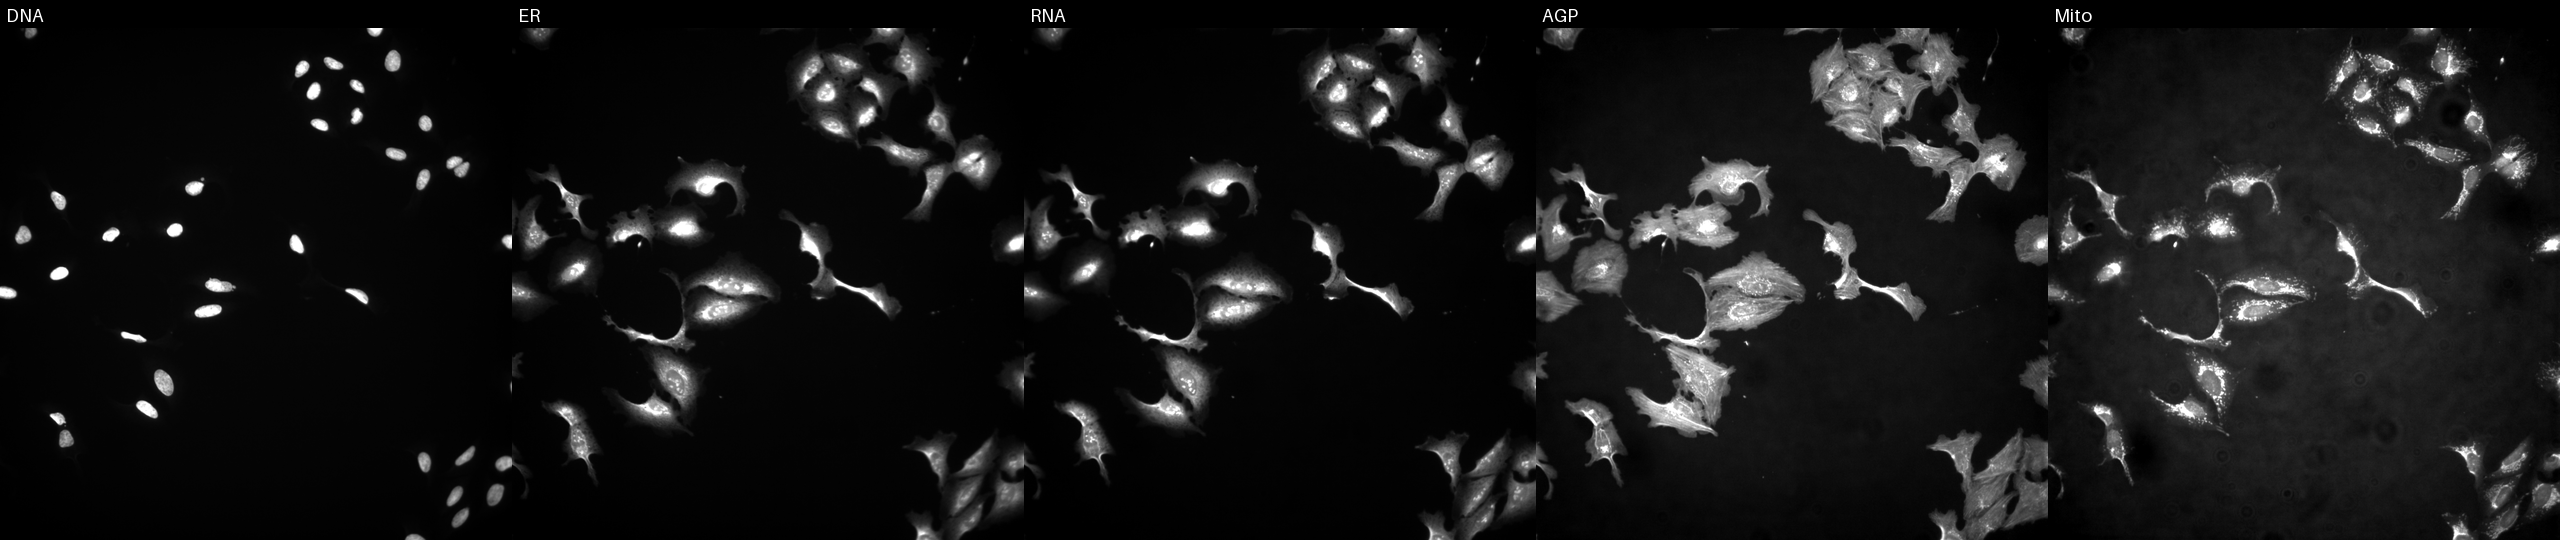
U2OS cells, Cell Painting assay, in an empty control well (no perturbation) (JUMP id JCP2022_999999). Panels show, left to right, DNA (nuclei); ER (endoplasmic reticulum); RNA (nucleoli and cytoplasmic RNA); AGP (actin cytoskeleton, Golgi, and plasma membrane); Mito (mitochondria). Each panel is percentile-stretched 16-bit fluorescence.